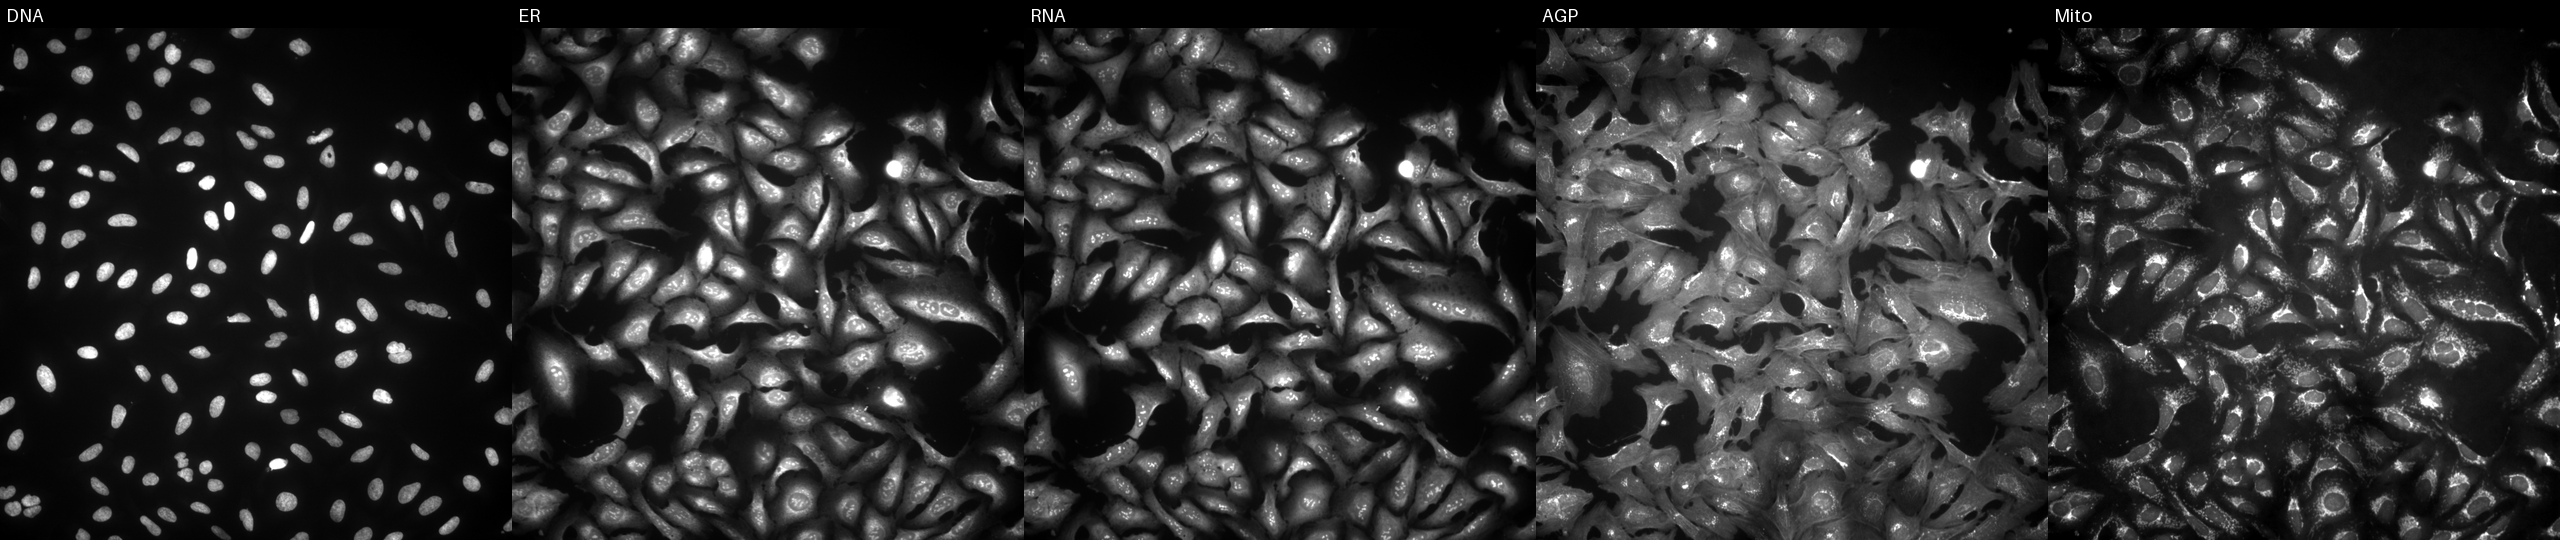
This image strip shows the five Cell Painting channels for a single field of U2OS cells expressing HcRed (ORF negative control). Channels (left→right): DNA, ER, RNA, AGP, and Mito.